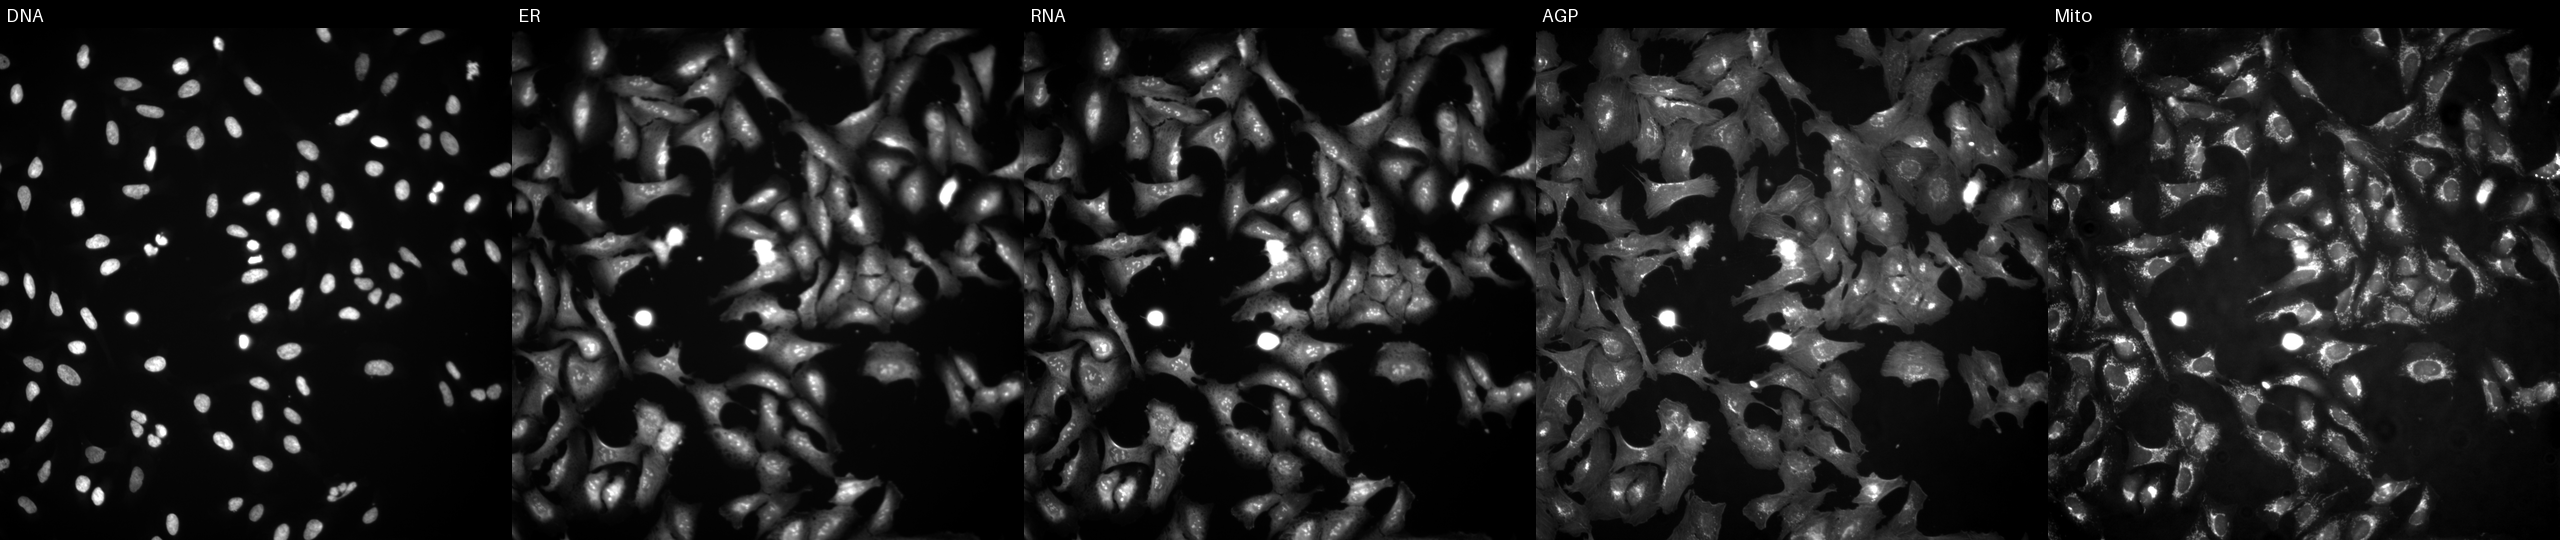
JUMP Cell Painting — ORF plate. U2OS cells with ZNF597 overexpressed (ORF) (JUMP id JCP2022_904671). The five panels, left to right, show DNA (nuclei); ER (endoplasmic reticulum); RNA (nucleoli and cytoplasmic RNA); AGP (actin cytoskeleton, Golgi, and plasma membrane); Mito (mitochondria). Source 4, plate BR00117035, well K16.